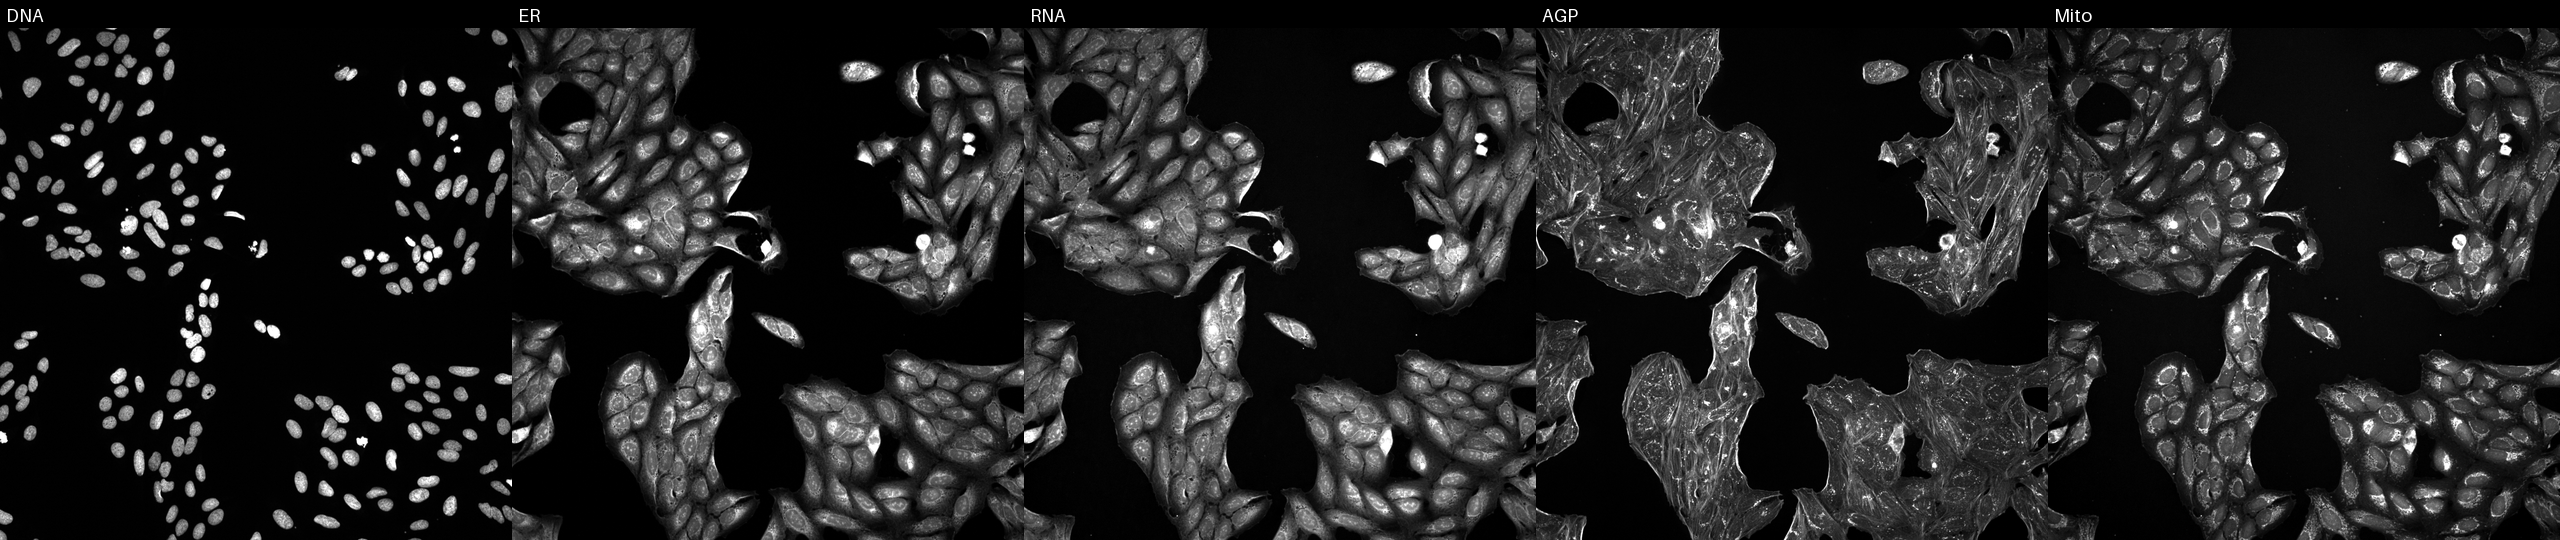
U2OS cells, Cell Painting assay, treated with a small-molecule compound [SMILES: N=c1[nH]cnc2c1c(-c1cccc(OCc3ccccc3)c1)cn2C1CC(CN2CCC2)C1]. Panels show, left to right, Hoechst 33342, concanavalin A, SYTO 14, phalloidin and WGA, MitoTracker. Each panel is percentile-stretched 16-bit fluorescence. Source 5, plate ACPJUM032, well G21.